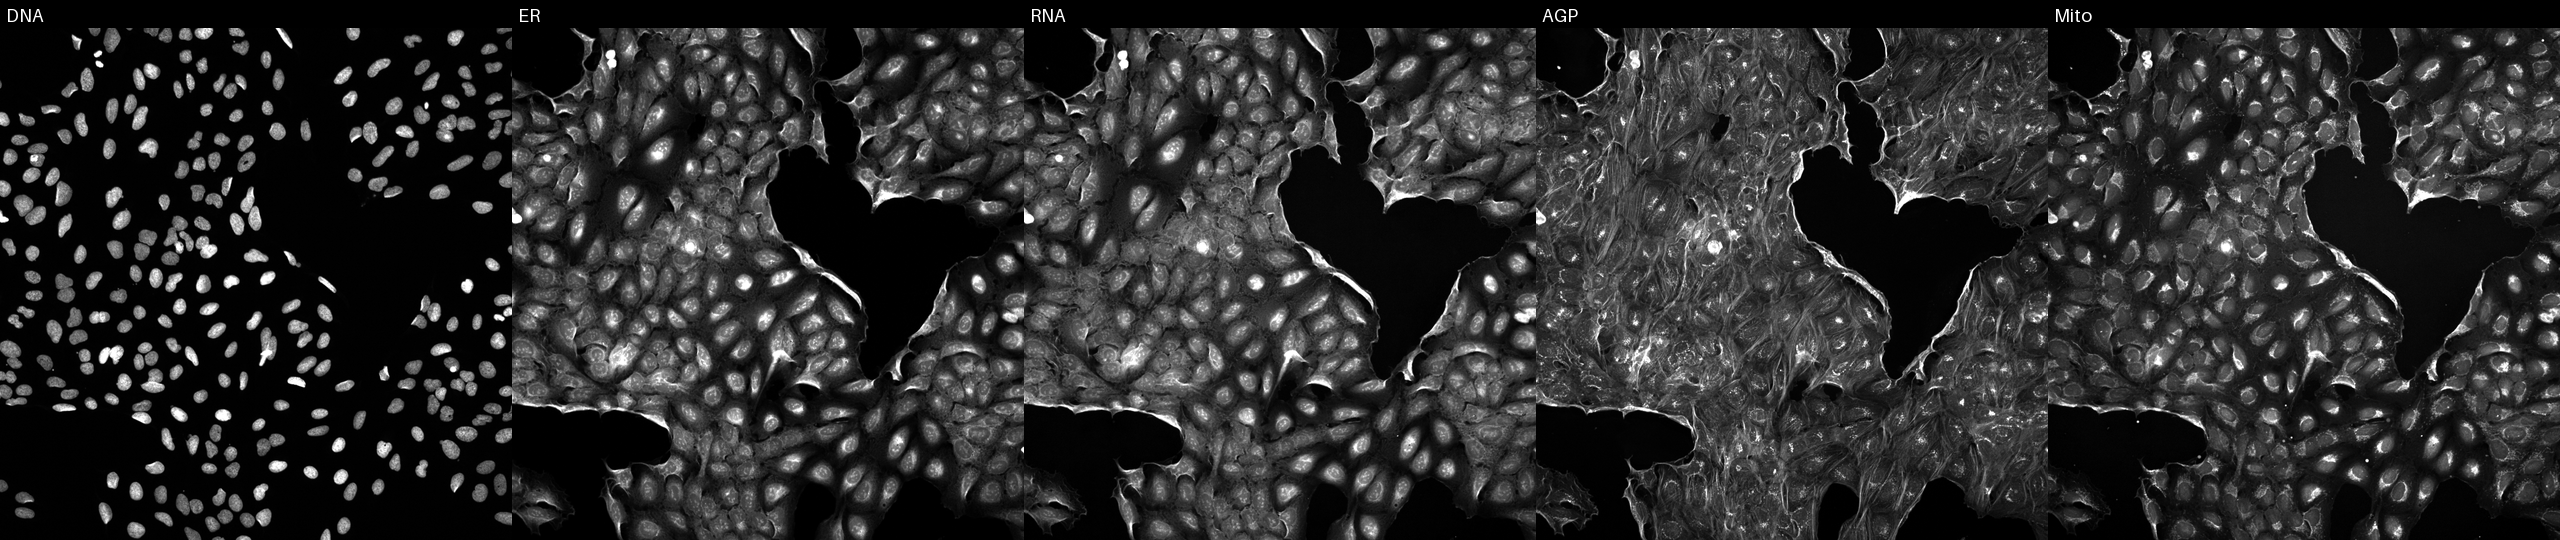
U2OS cells, Cell Painting assay, exposed to DMSO alone as a negative control (JUMP id JCP2022_033924). The five panels, left to right, show DNA (nuclei); ER (endoplasmic reticulum); RNA (nucleoli and cytoplasmic RNA); AGP (actin cytoskeleton, Golgi, and plasma membrane); Mito (mitochondria). Each panel is percentile-stretched 16-bit fluorescence.